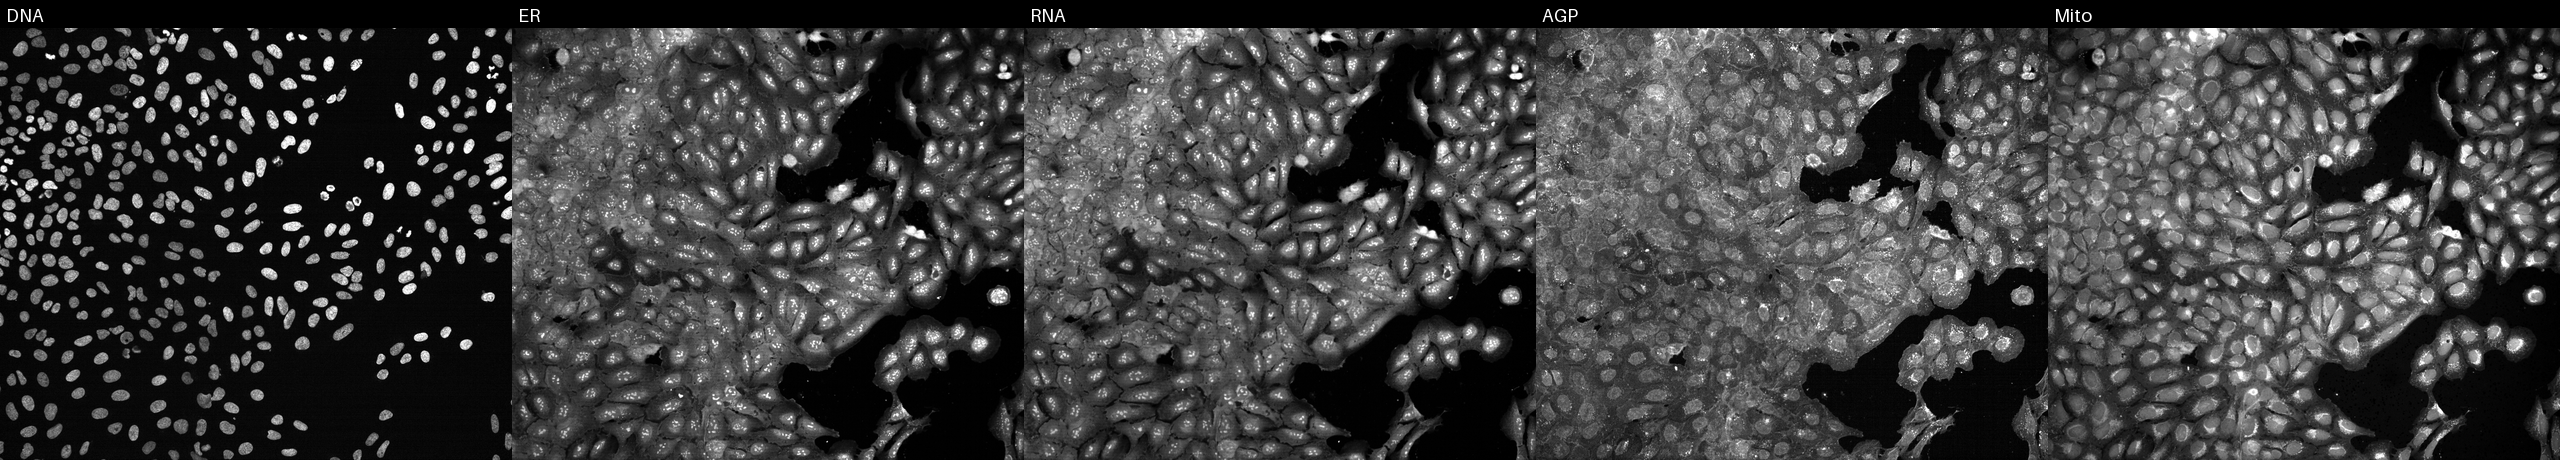
U2OS cells, Cell Painting assay, with a non-targeting CRISPR guide (negative control) (JUMP id JCP2022_800002). The five panels, left to right, show Hoechst 33342, concanavalin A, SYTO 14, phalloidin and WGA, MitoTracker. Each panel is percentile-stretched 16-bit fluorescence.